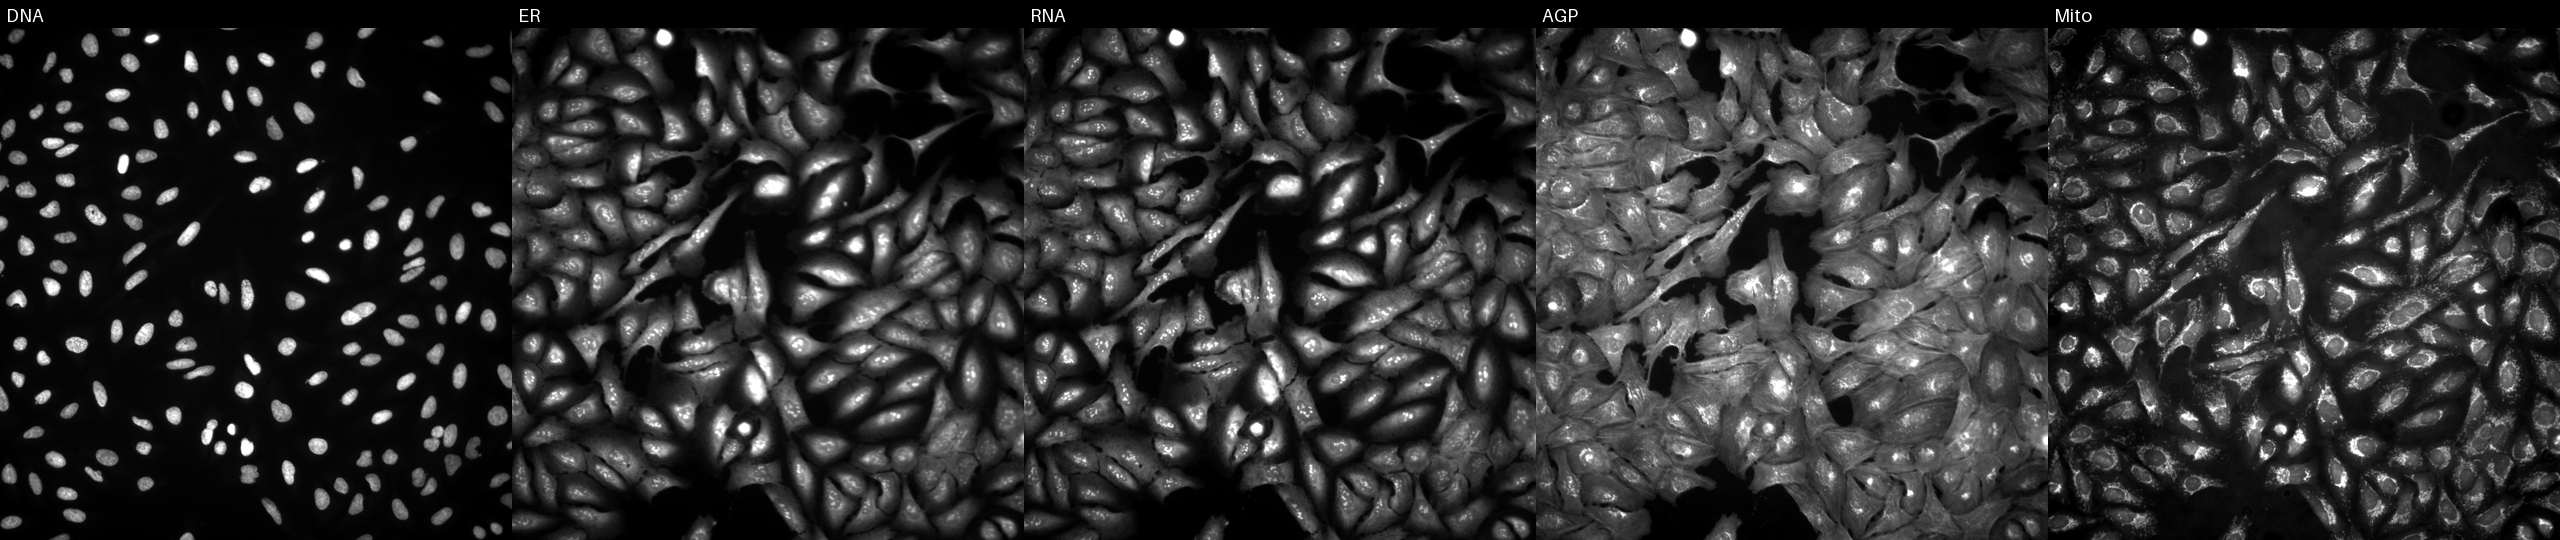
U2OS cells, Cell Painting assay, overexpressing SCHIP1 via ORF transduction (JUMP id JCP2022_907626). From left to right: DNA (nuclei); ER (endoplasmic reticulum); RNA (nucleoli and cytoplasmic RNA); AGP (actin cytoskeleton, Golgi, and plasma membrane); Mito (mitochondria). Each panel is percentile-stretched 16-bit fluorescence.